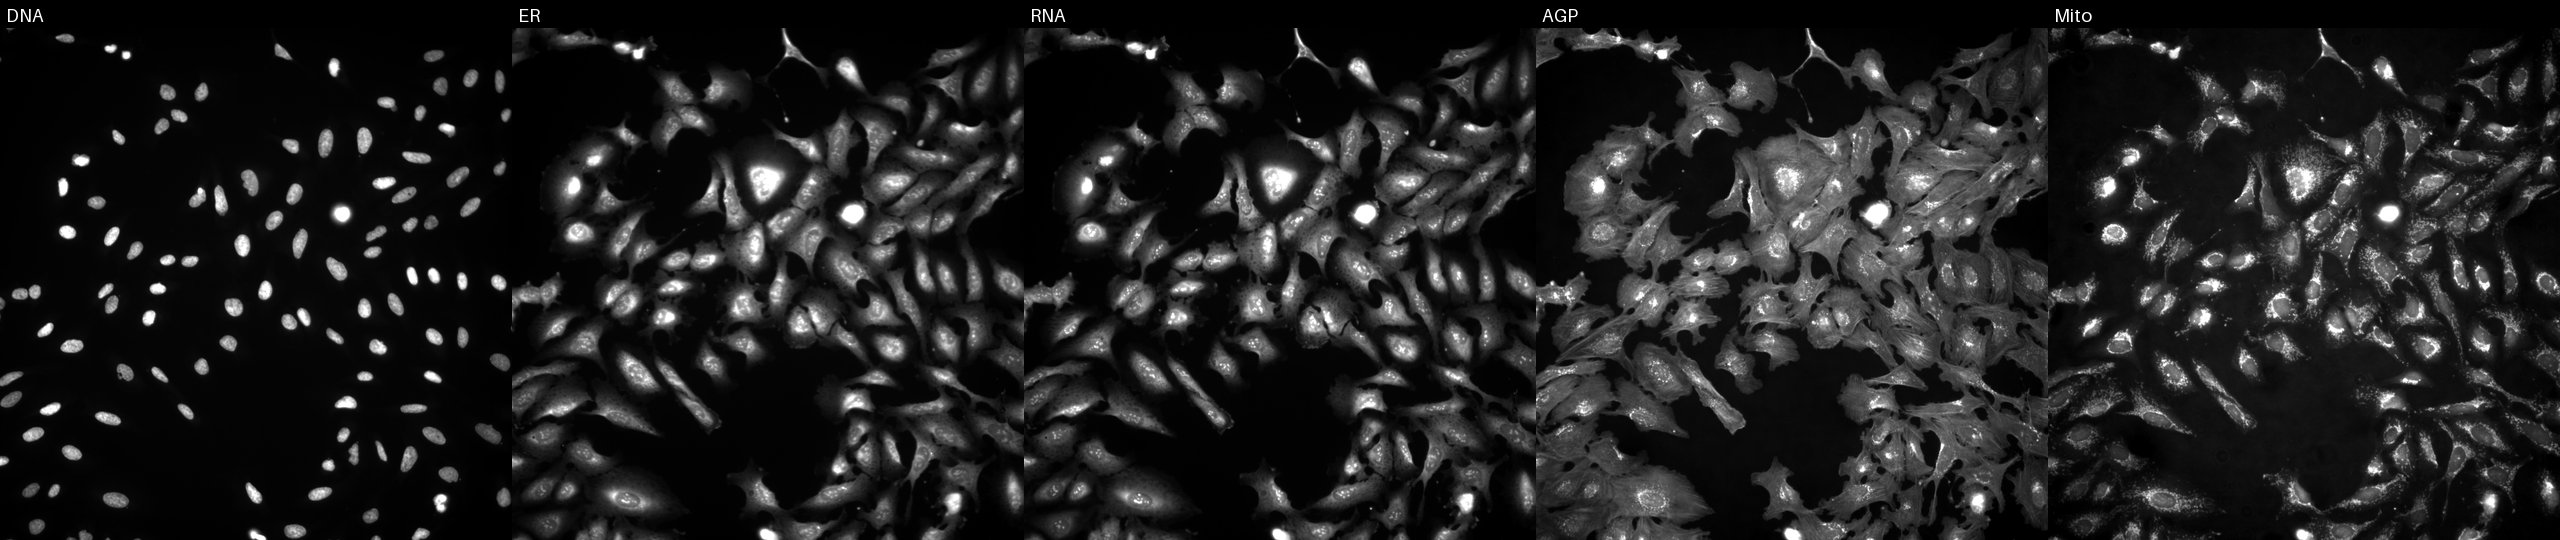
JUMP Cell Painting — ORF plate. U2OS cells overexpressing CDC42SE1 via ORF transduction. From left to right: DNA (nuclei); ER (endoplasmic reticulum); RNA (nucleoli and cytoplasmic RNA); AGP (actin cytoskeleton, Golgi, and plasma membrane); Mito (mitochondria). Source 4, plate BR00124784, well C24.